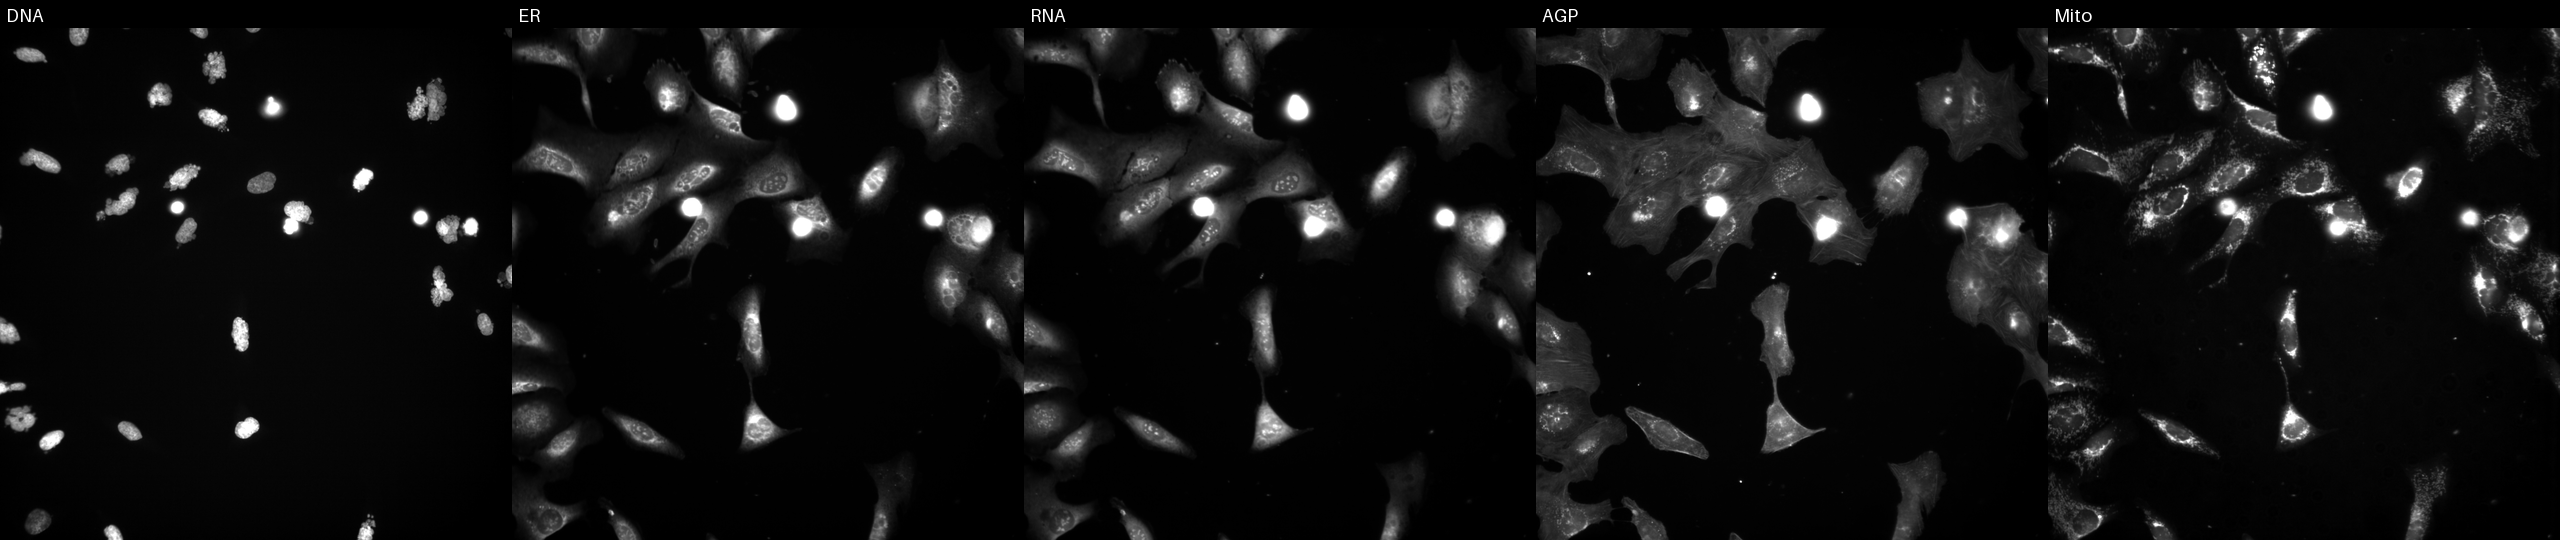
JUMP Cell Painting — COMPOUND plate. U2OS cells treated with AMG900 (positive-control compound). The five panels, left to right, show Hoechst 33342, concanavalin A, SYTO 14, phalloidin and WGA, MitoTracker. Source 3, plate BR5867b3, well J01.